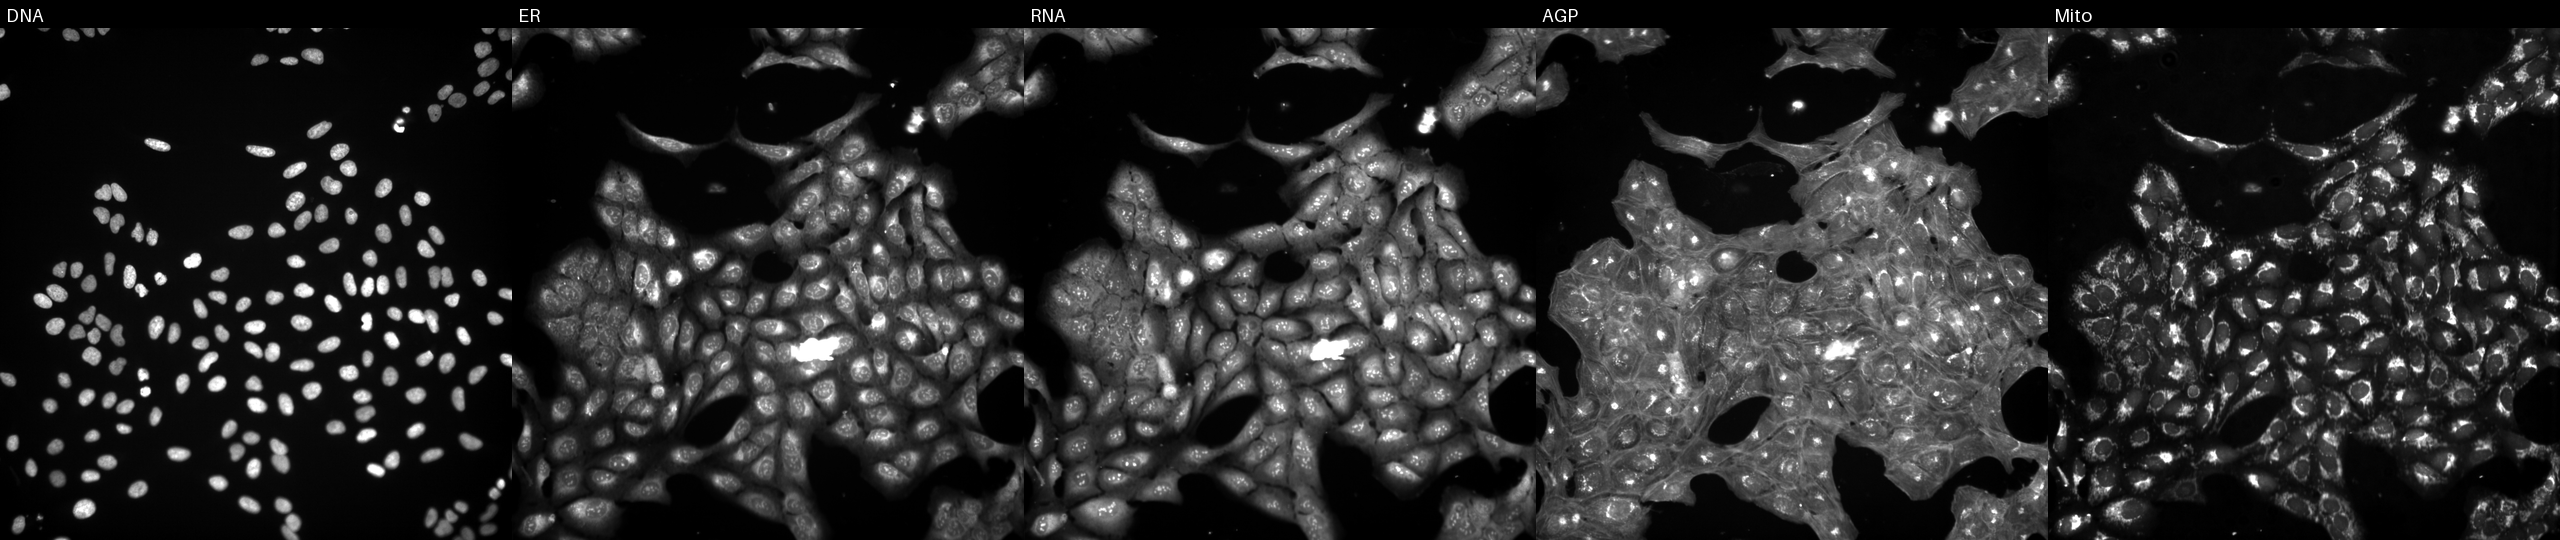
JUMP Cell Painting — COMPOUND plate. U2OS cells treated with a small-molecule compound (JUMP id JCP2022_049797). Channels (left→right): DNA (nuclei); ER (endoplasmic reticulum); RNA (nucleoli and cytoplasmic RNA); AGP (actin cytoskeleton, Golgi, and plasma membrane); Mito (mitochondria). Source 3, plate BR5867b3, well P09.